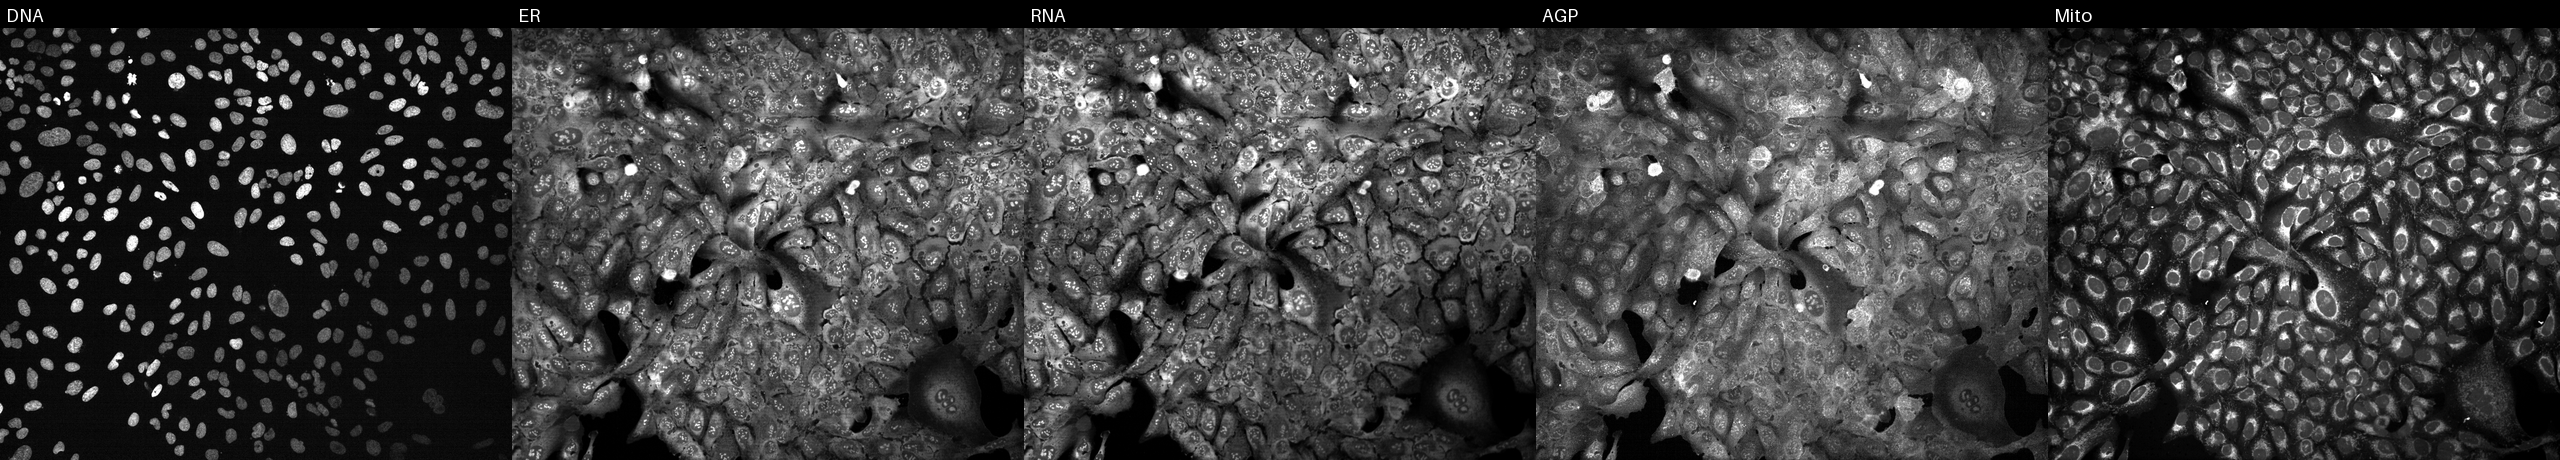
Five-channel Cell Painting image of U2OS cells CRISPR-edited to disrupt FDXR. From left to right: DNA (nuclei); ER (endoplasmic reticulum); RNA (nucleoli and cytoplasmic RNA); AGP (actin cytoskeleton, Golgi, and plasma membrane); Mito (mitochondria). Source 13, plate CP-CC9-R4-04, well N21.